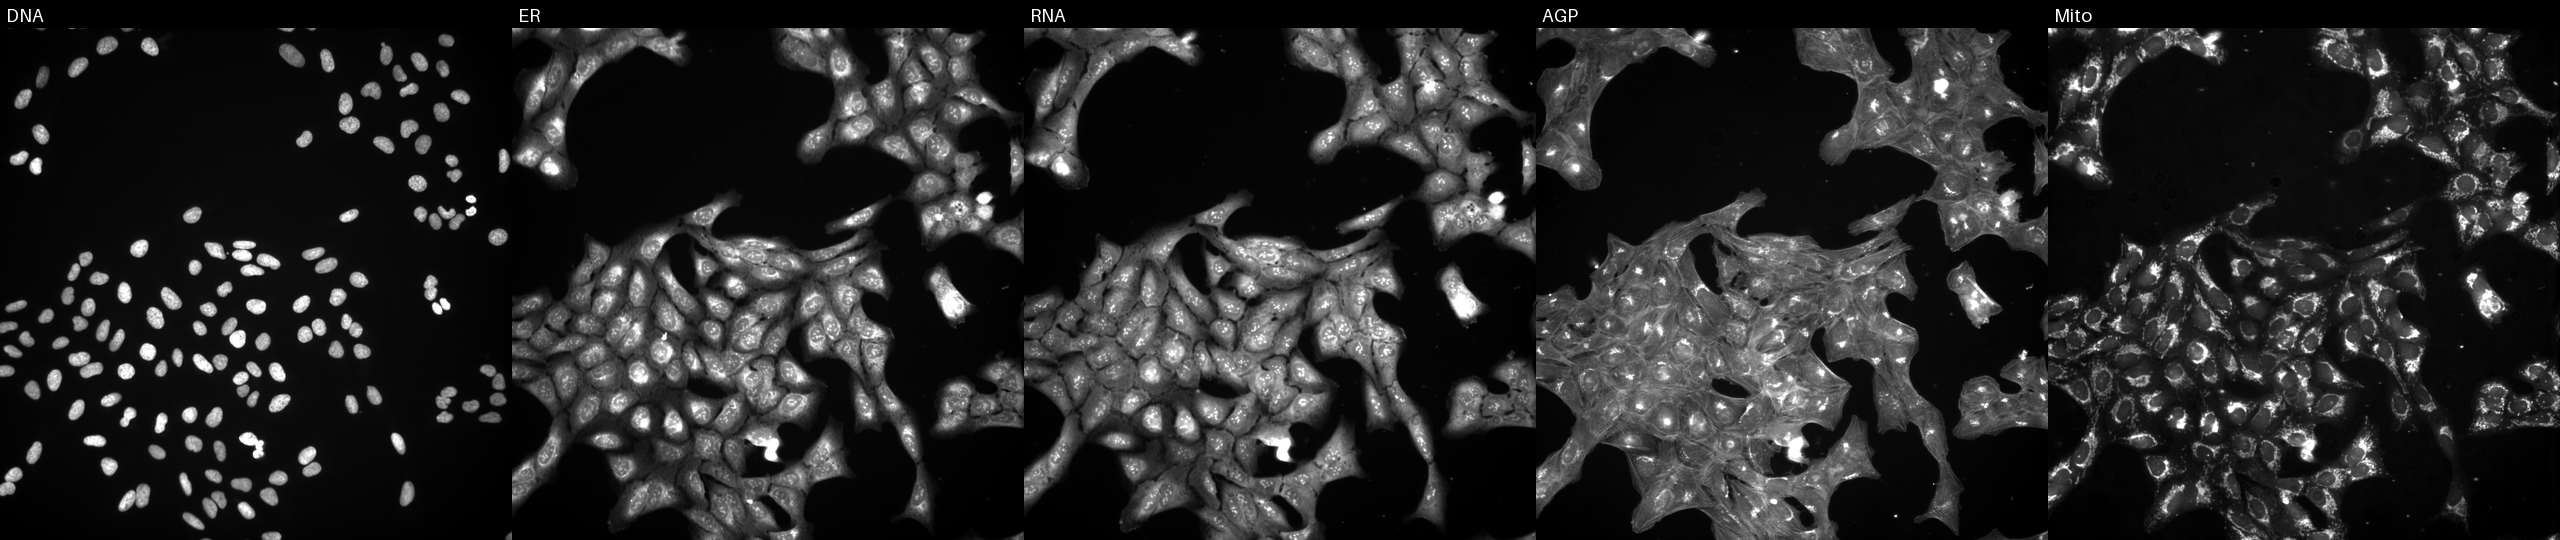
JUMP Cell Painting — TARGET2 plate. U2OS cells treated with a small-molecule compound (InChIKey NITYDPDXAAFEIT-UHFFFAOYSA-N). Channels (left→right): DNA, ER, RNA, AGP, and Mito. Source 3, plate JCPQC052, well M17.